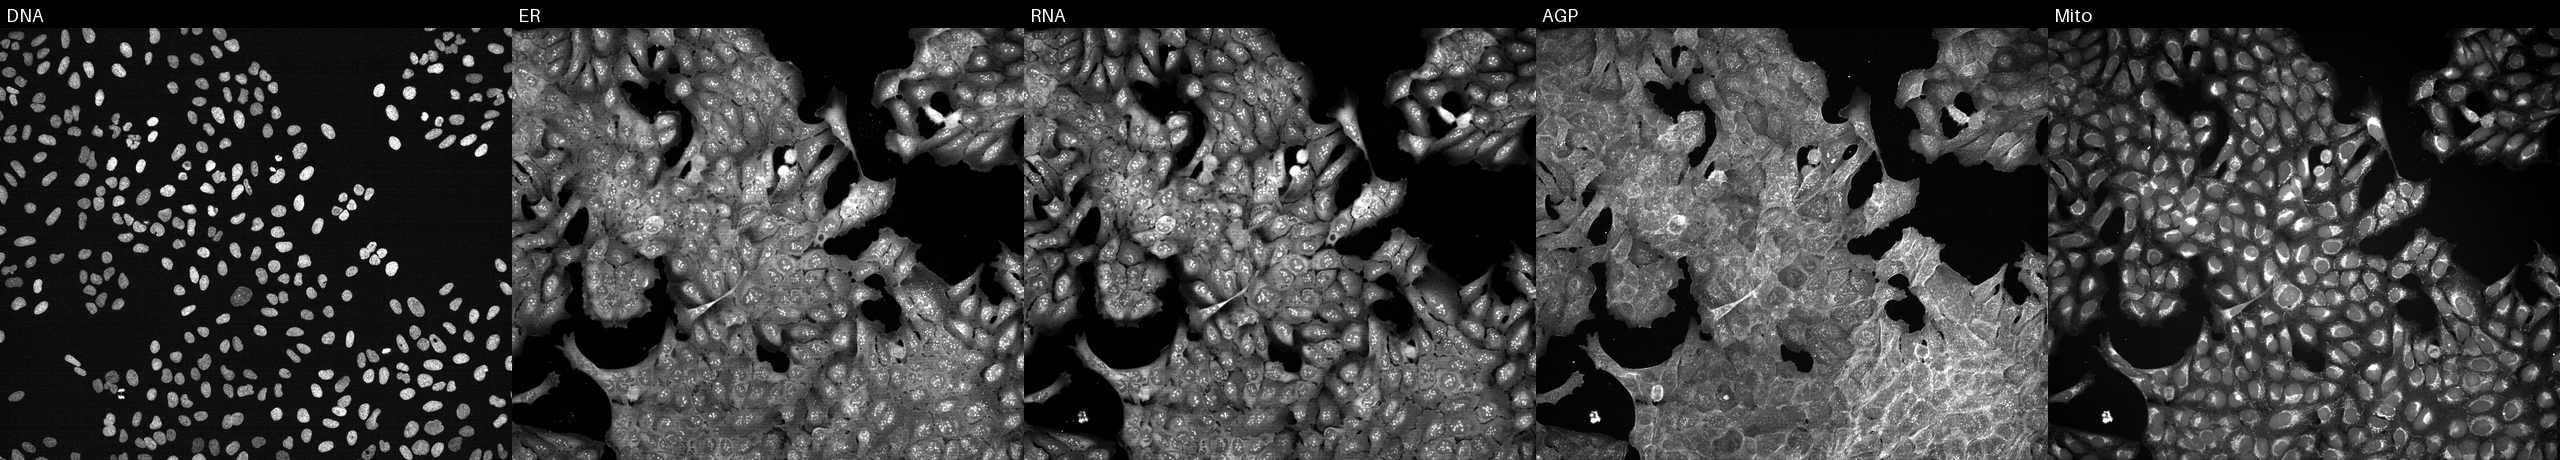
Five-channel Cell Painting image of U2OS cells treated with DMSO vehicle only (negative control). The five panels, left to right, show DNA, ER, RNA, AGP, and Mito.